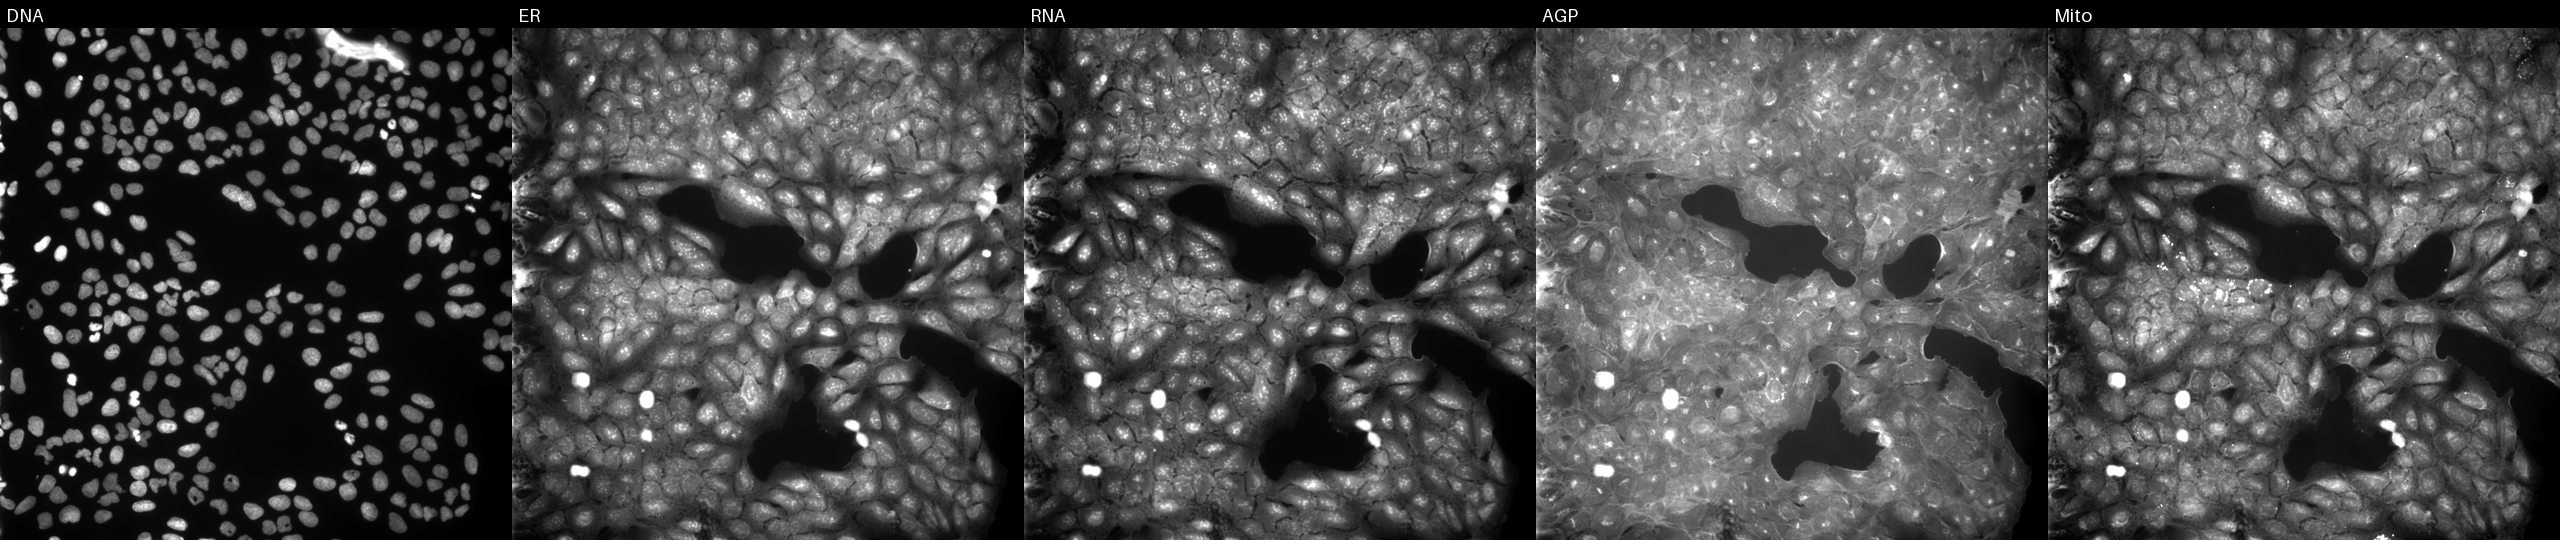
Five-channel Cell Painting image of U2OS cells treated with DMSO vehicle only (negative control). The five panels, left to right, show DNA, ER, RNA, AGP, and Mito.